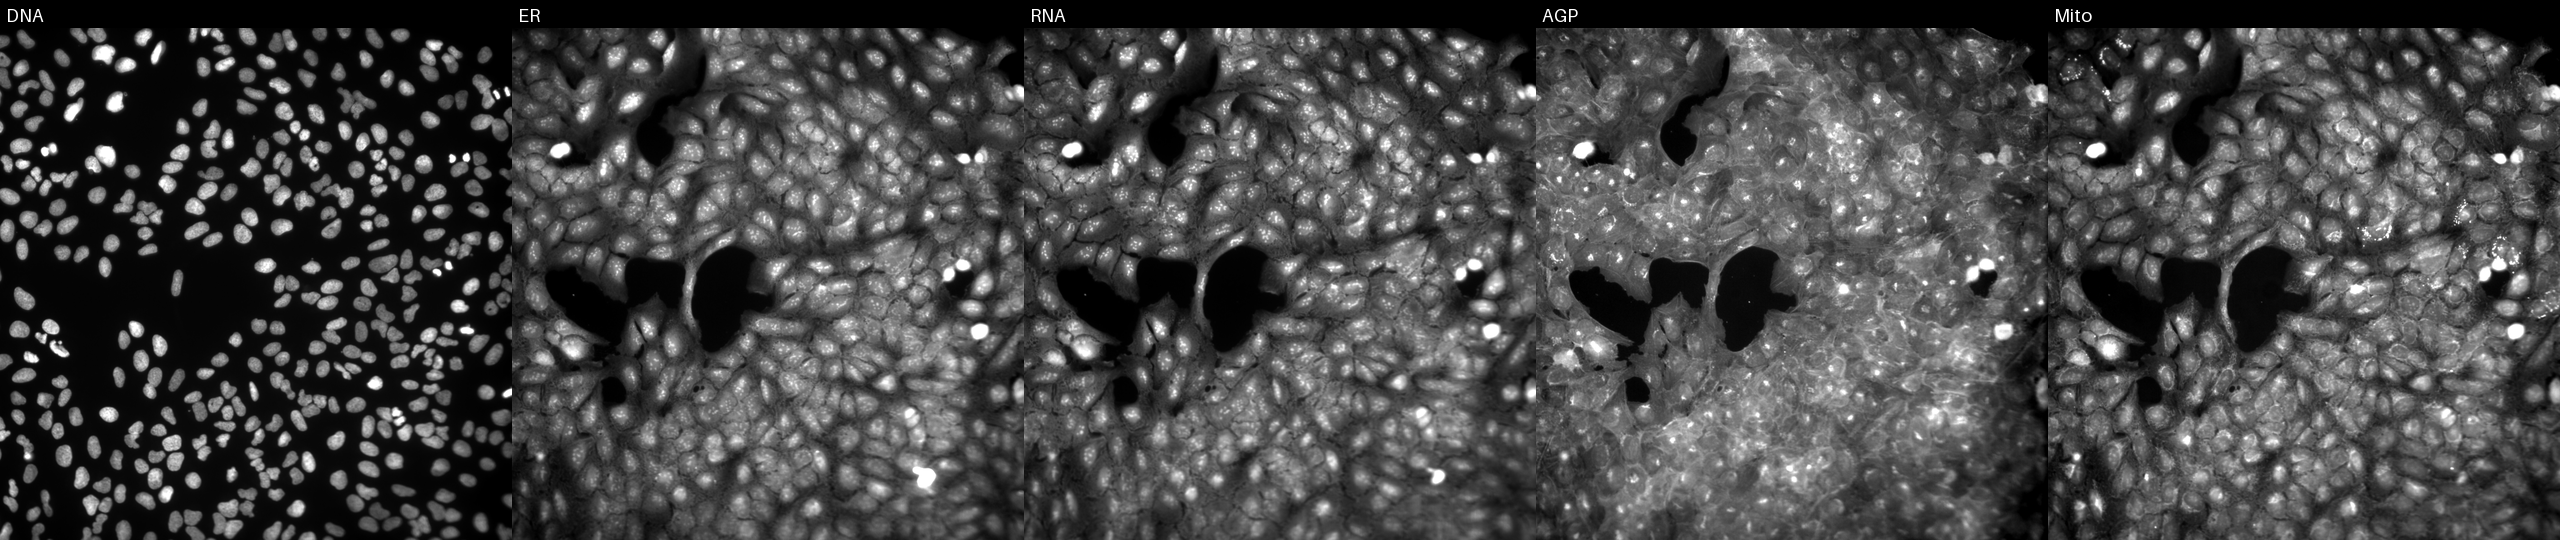
Panels show, left to right, Hoechst 33342, concanavalin A, SYTO 14, phalloidin and WGA, MitoTracker. U2OS osteosarcoma cells treated with a small-molecule compound (InChIKey SJVZTZSUMNGKAV-UHFFFAOYSA-N). Cell Painting assay, JUMP-CP dataset. Source 9, plate GR00003381, well AA37.